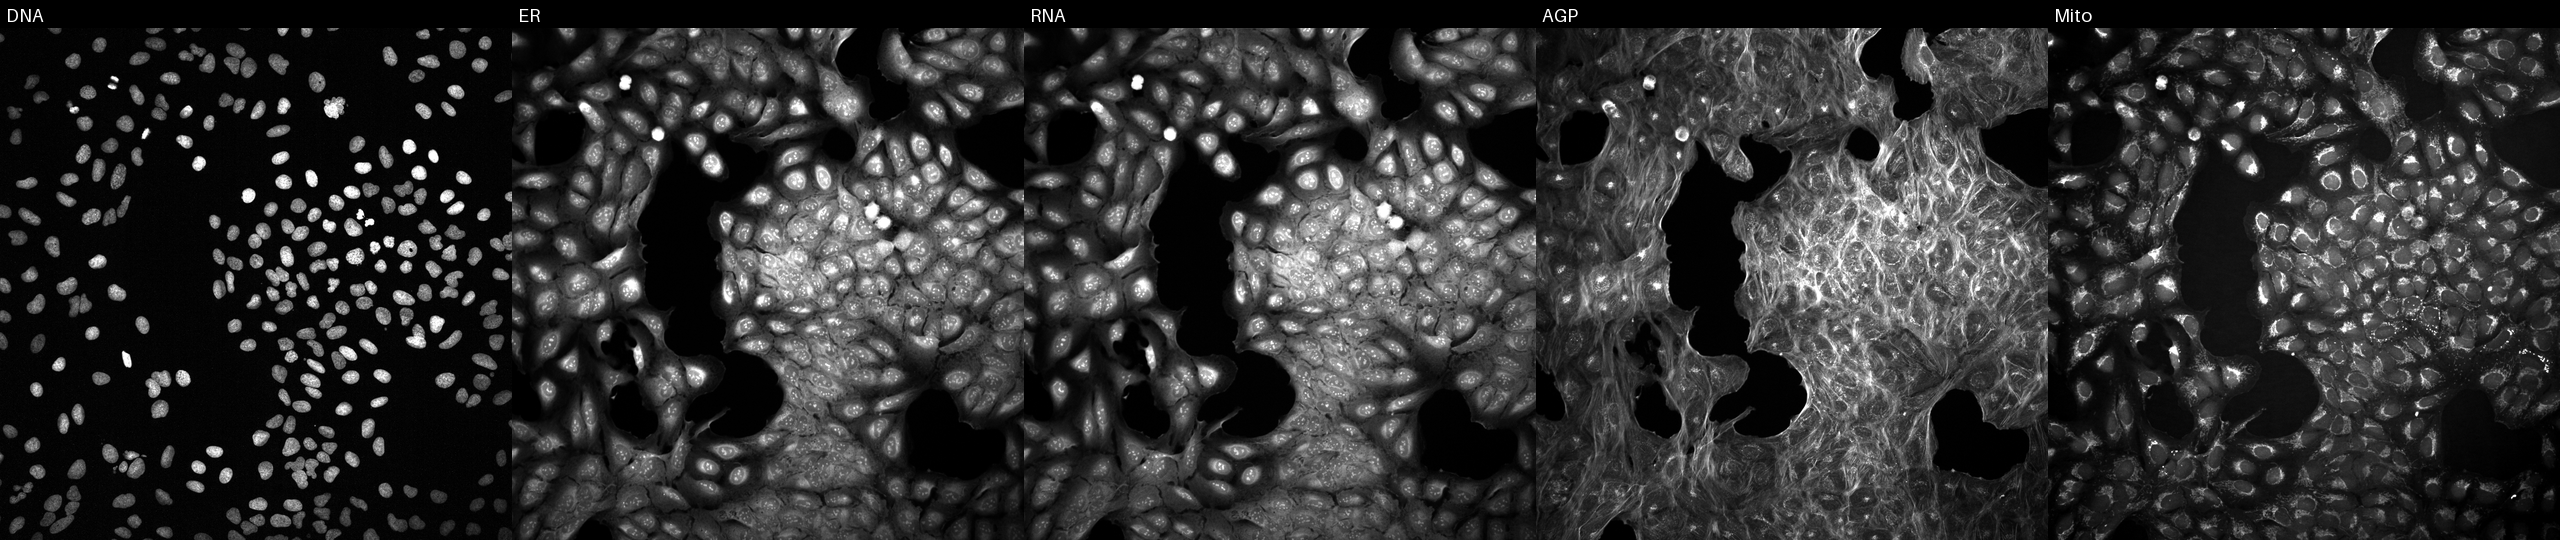
U2OS cells, Cell Painting assay, with an unidentified perturbation (not annotated in JUMP metadata). Panels show, left to right, DNA, ER, RNA, AGP, and Mito. Each panel is percentile-stretched 16-bit fluorescence.